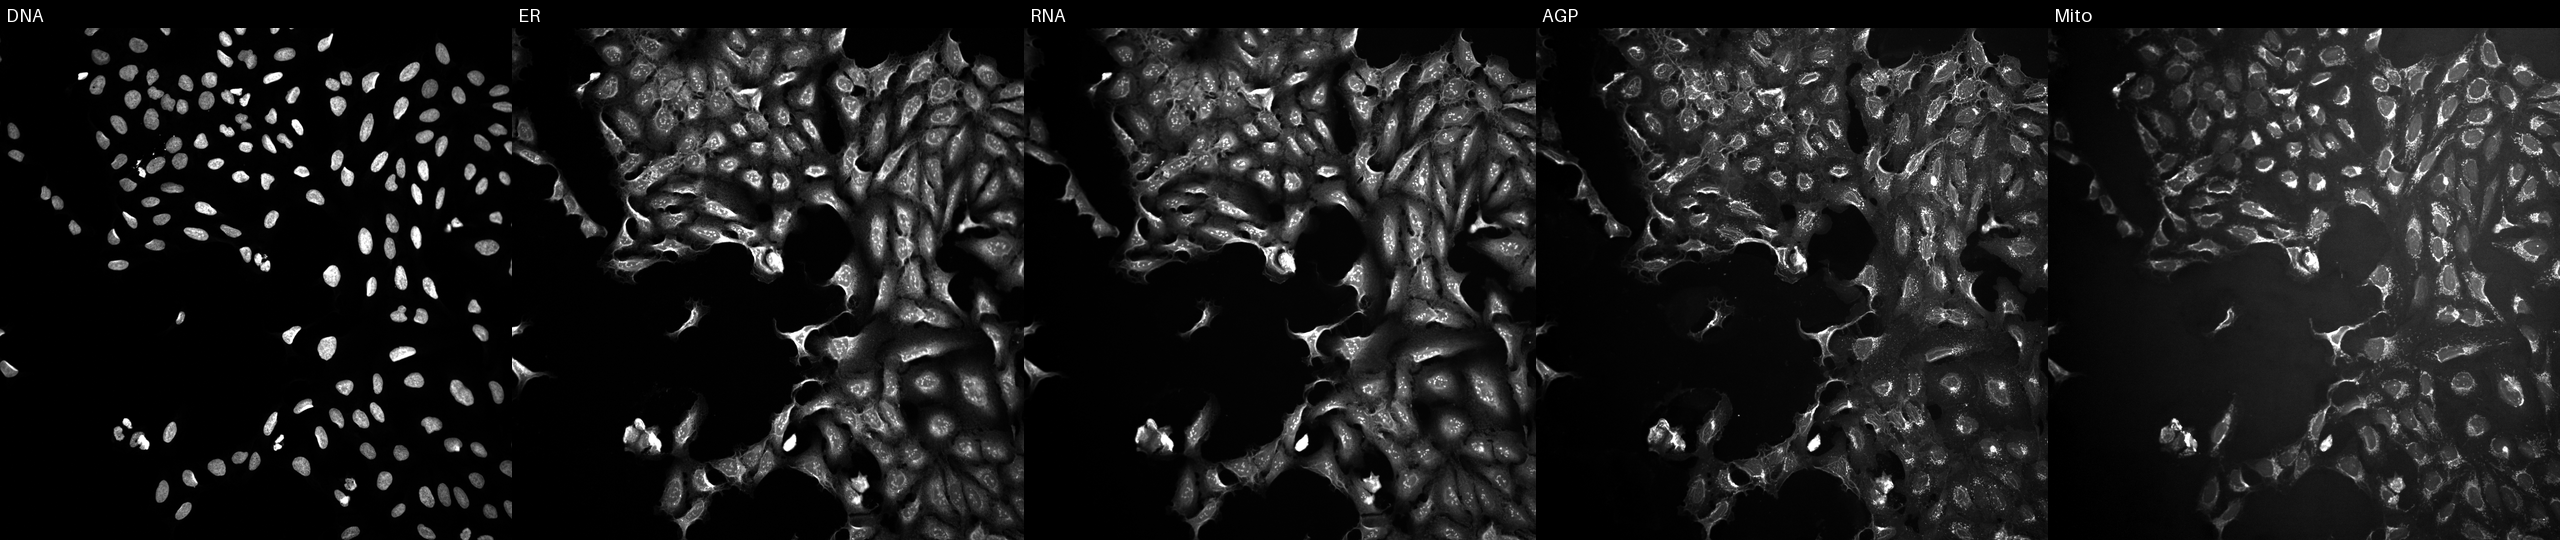
JUMP Cell Painting — TARGET2 plate. U2OS cells exposed to a small-molecule compound (InChIKey HFNKQEVNSGCOJV-UHFFFAOYSA-N). Channels (left→right): DNA (nuclei); ER (endoplasmic reticulum); RNA (nucleoli and cytoplasmic RNA); AGP (actin cytoskeleton, Golgi, and plasma membrane); Mito (mitochondria).